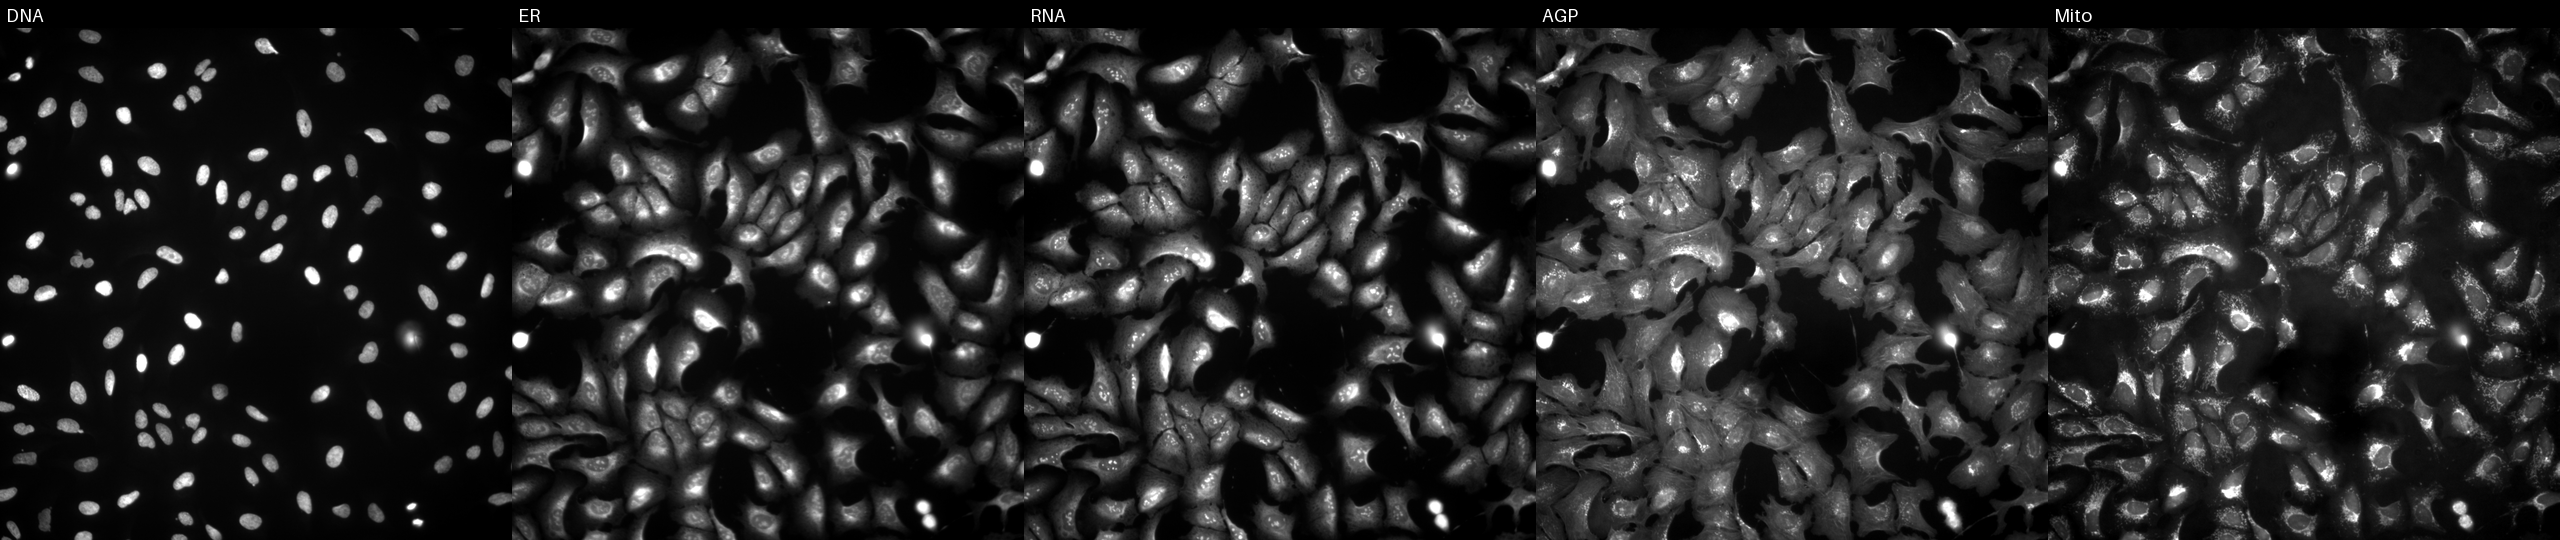
Five-channel Cell Painting image of U2OS cells with PAAF1 overexpressed (ORF). Channels (left→right): DNA, ER, RNA, AGP, and Mito. Source 4, plate BR00124790, well P09.